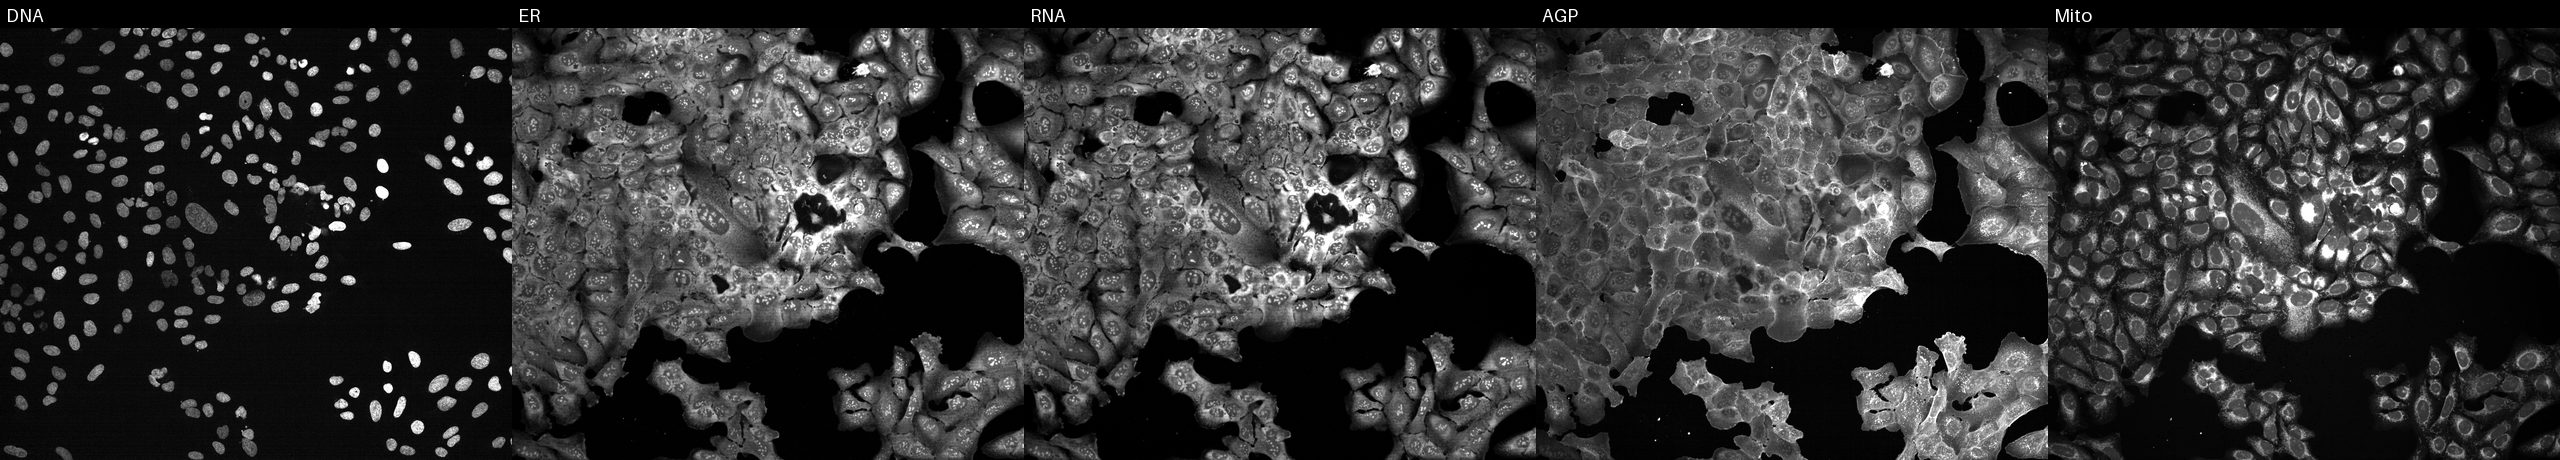
JUMP Cell Painting — CRISPR plate. U2OS cells with DPYSL3 knocked out by CRISPR (JUMP id JCP2022_801908). Panels show, left to right, DNA (nuclei); ER (endoplasmic reticulum); RNA (nucleoli and cytoplasmic RNA); AGP (actin cytoskeleton, Golgi, and plasma membrane); Mito (mitochondria). Source 13, plate CP-CC9-R6-19, well A08.